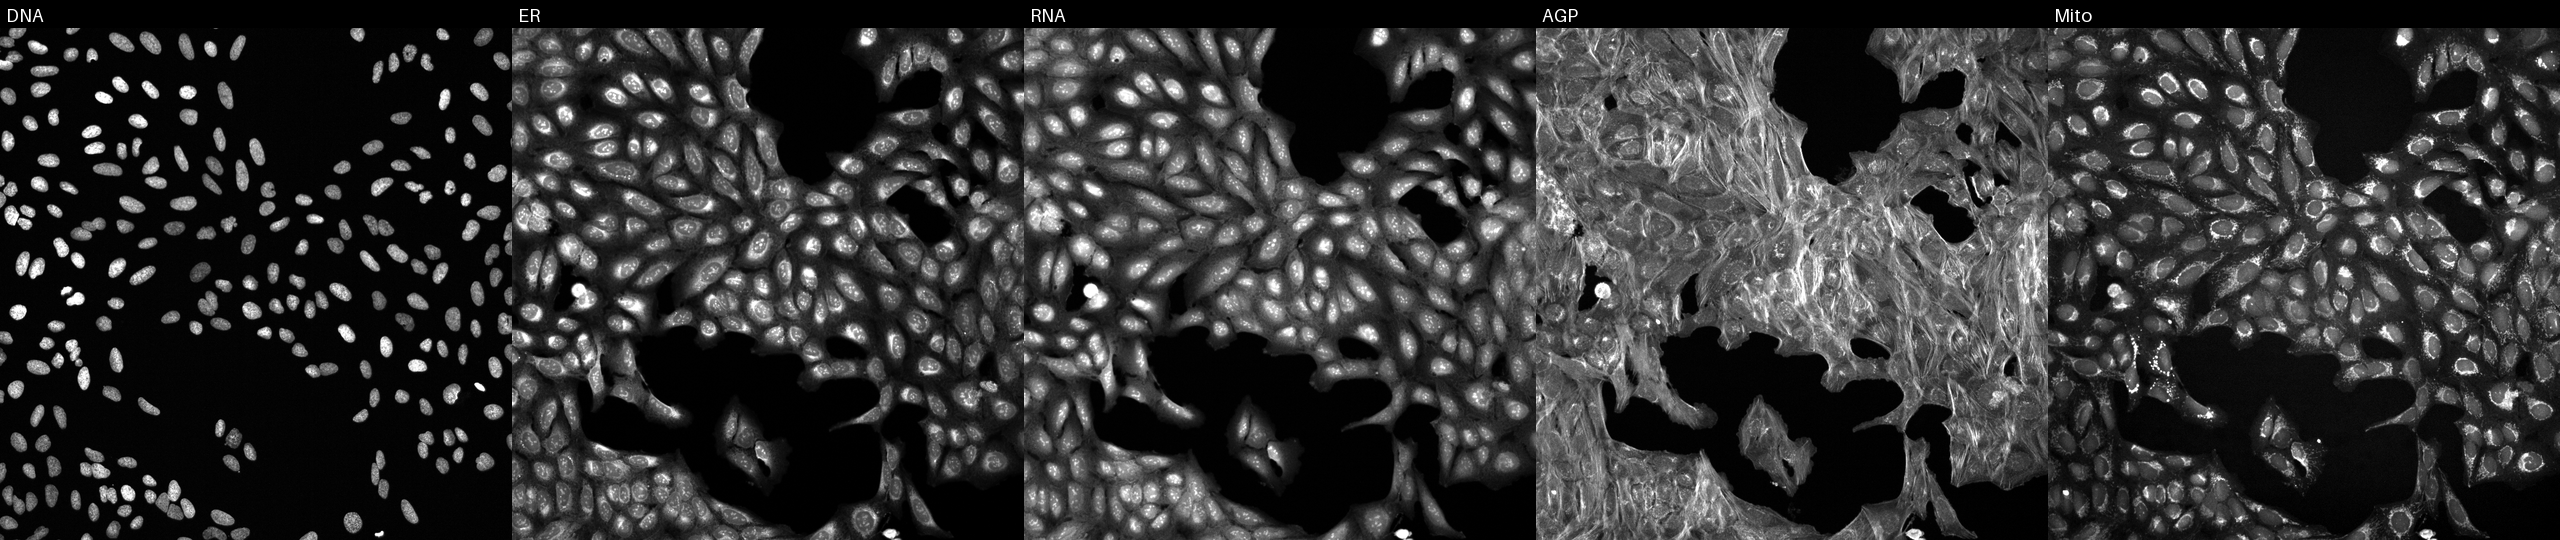
U2OS cells, Cell Painting assay, perturbed with a small-molecule compound (InChIKey FPVKHBSQESCIEP-UHFFFAOYSA-N). Channels (left→right): DNA, ER, RNA, AGP, and Mito. Each panel is percentile-stretched 16-bit fluorescence. Source 6, plate 110000293093, well O04.